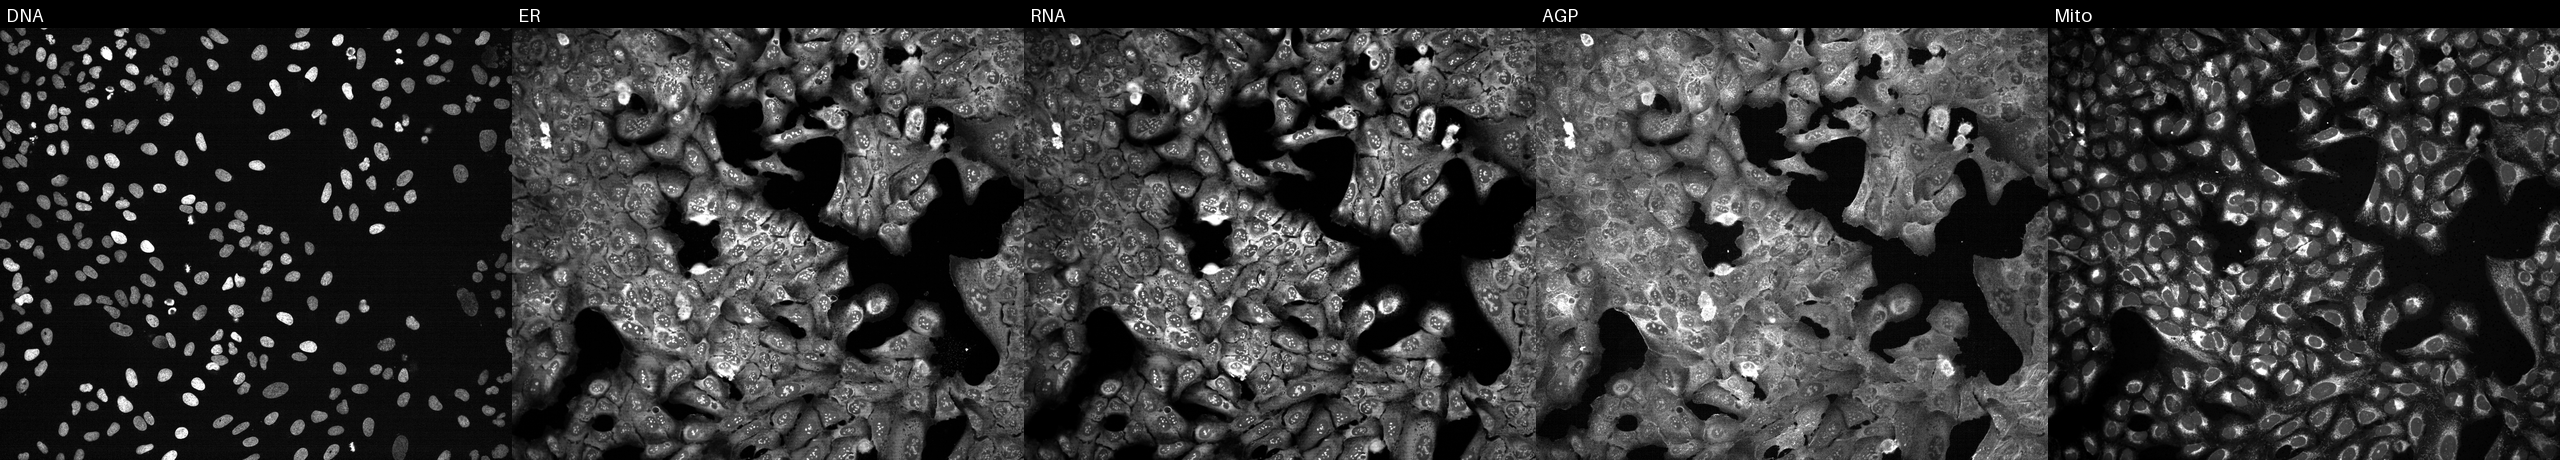
High-content fluorescence microscopy (Cell Painting). Cell line: U2OS. Perturbation: CRISPR-edited to disrupt HSD17B8. From left to right: DNA (nuclei); ER (endoplasmic reticulum); RNA (nucleoli and cytoplasmic RNA); AGP (actin cytoskeleton, Golgi, and plasma membrane); Mito (mitochondria). Source 13, plate CP-CC9-R3-02, well J20.